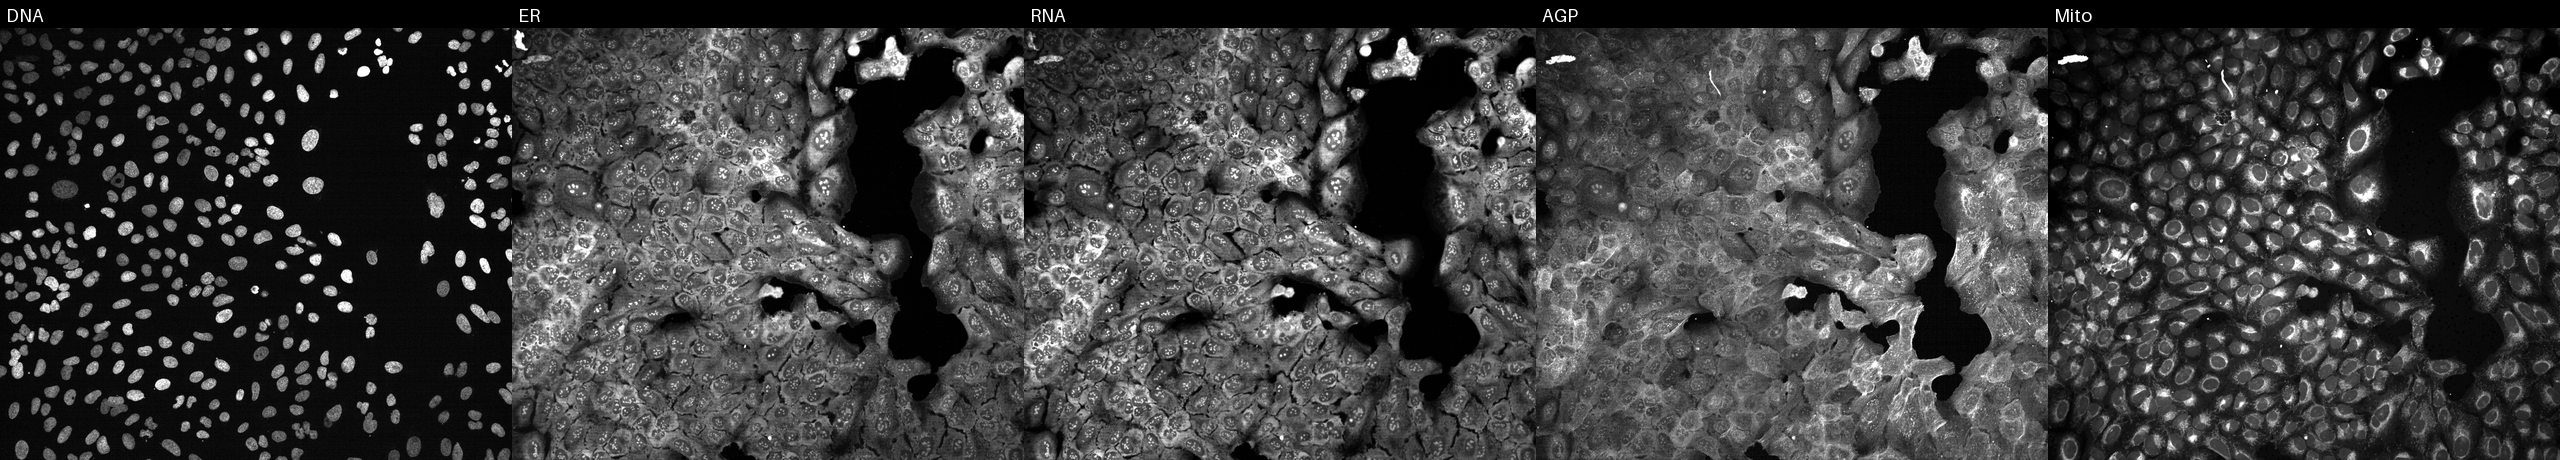
Five-channel Cell Painting image of U2OS cells CRISPR-edited to disrupt VLDLR. Panels show, left to right, Hoechst 33342, concanavalin A, SYTO 14, phalloidin and WGA, MitoTracker.